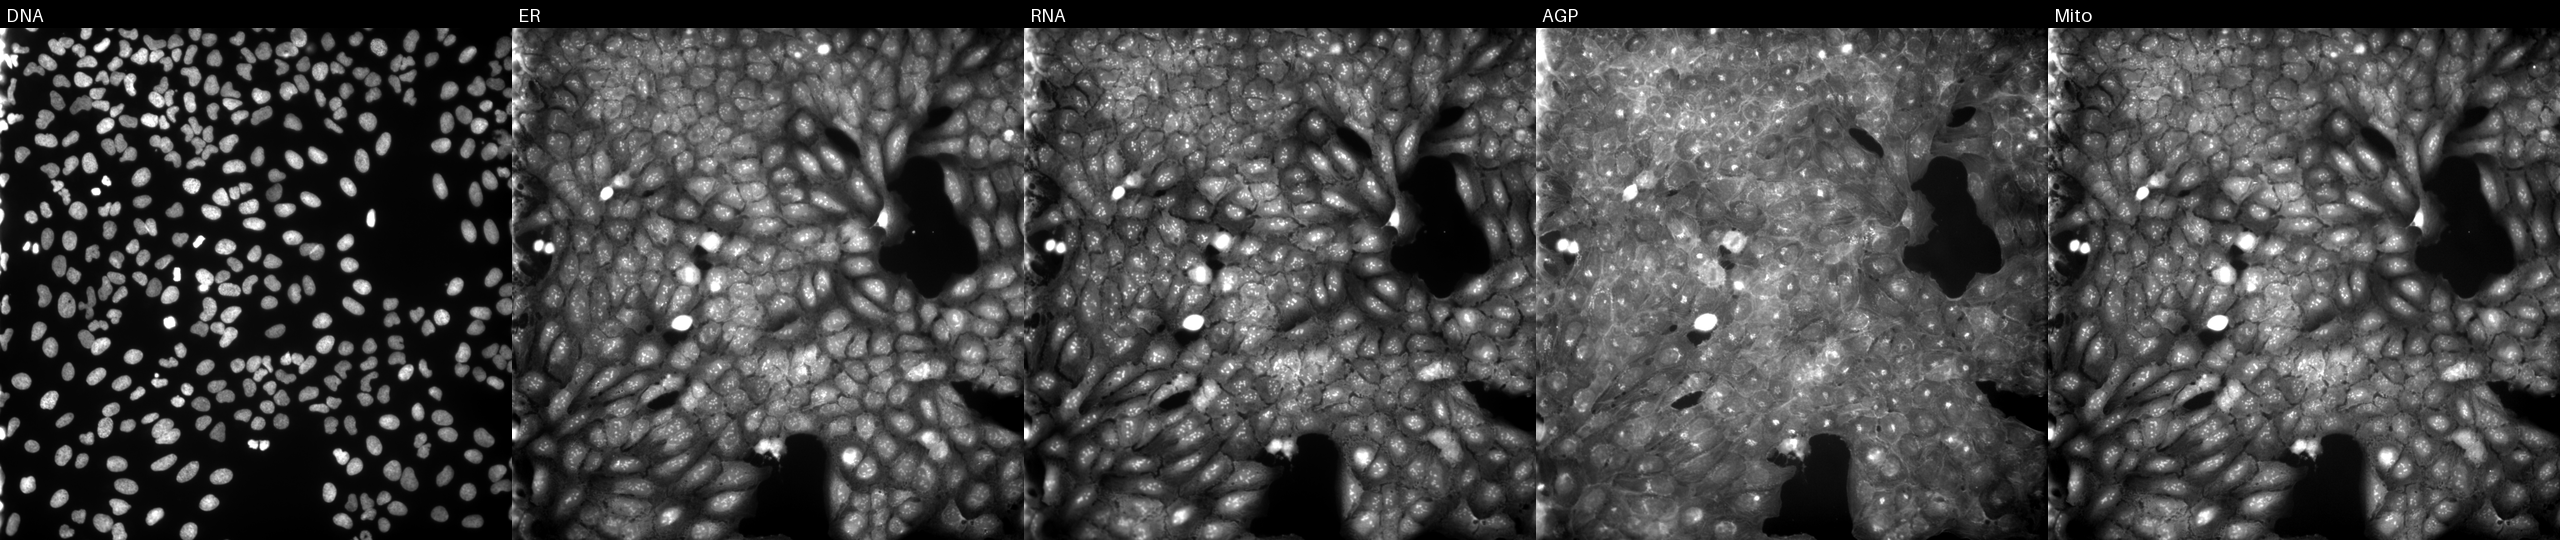
From left to right: Hoechst 33342, concanavalin A, SYTO 14, phalloidin and WGA, MitoTracker. U2OS osteosarcoma cells exposed to a small-molecule compound (JUMP id JCP2022_102447). Cell Painting assay, JUMP-CP dataset. Source 9, plate GR00003381, well P13.